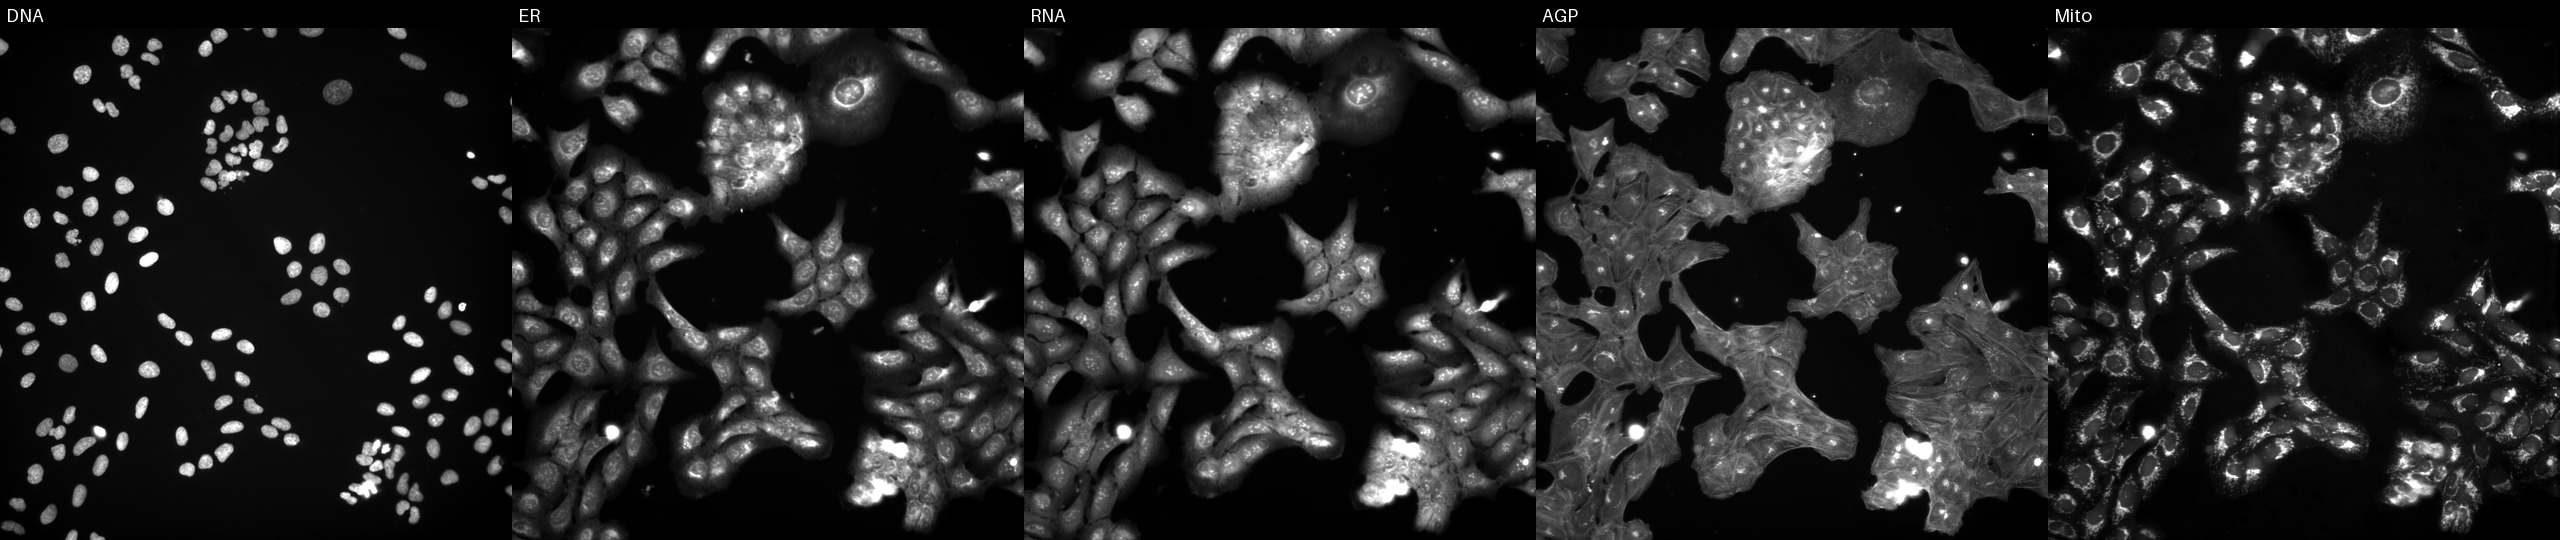
From left to right: DNA, ER, RNA, AGP, and Mito. U2OS osteosarcoma cells treated with a small-molecule compound (InChIKey XXYGTCZJJLTAGH-UHFFFAOYSA-N) [SMILES: Cc1cc(-c2ncc(CC(=O)N=c3ccc(-c4cnccn4)c[nH]3)cc2C)ccn1] (JUMP id JCP2022_106781). Cell Painting assay, JUMP-CP dataset. Source 3, plate JCPQC053, well J06.